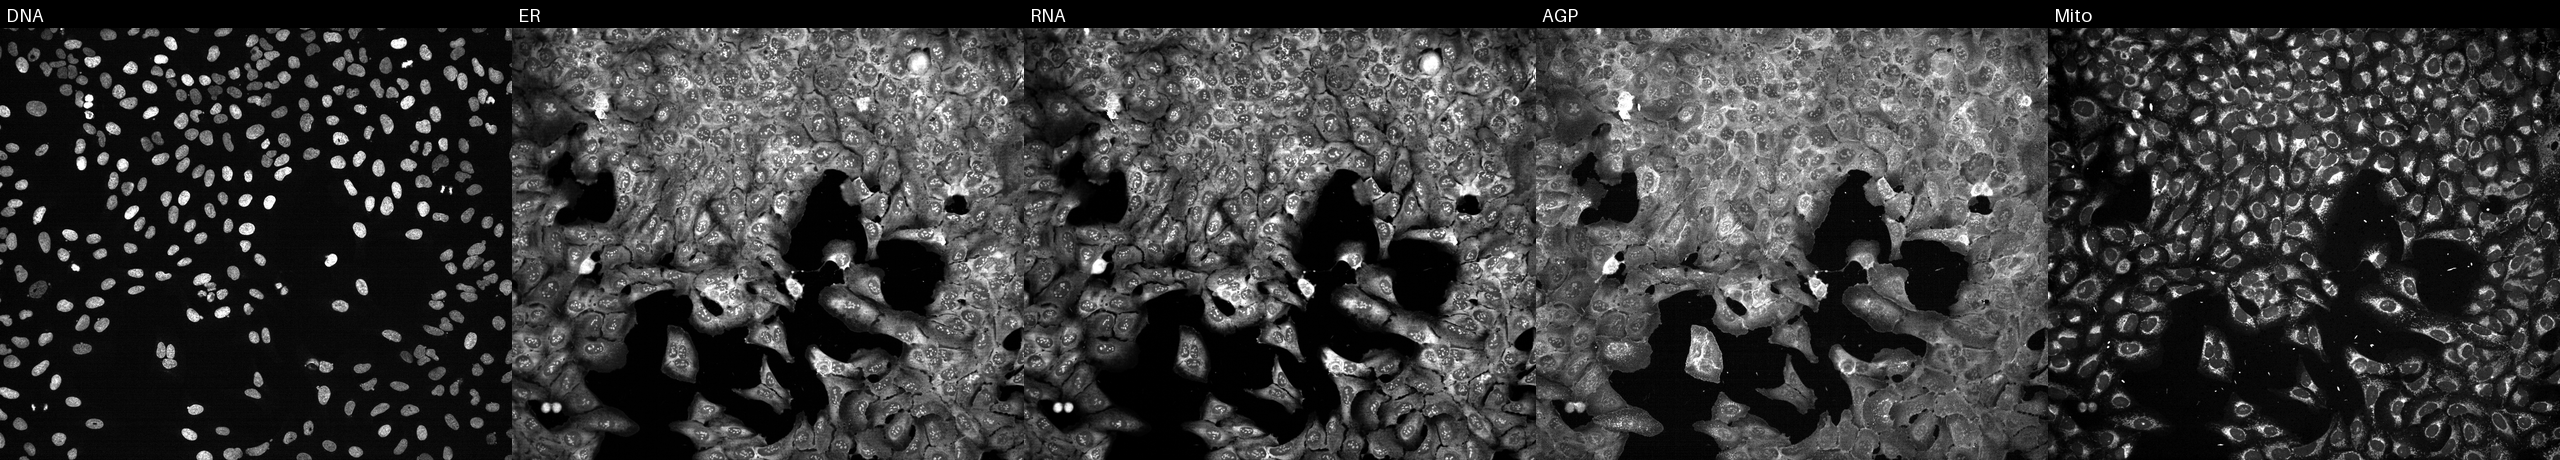
JUMP Cell Painting — CRISPR plate. U2OS cells with MCM6 knocked out by CRISPR. From left to right: DNA, ER, RNA, AGP, and Mito.